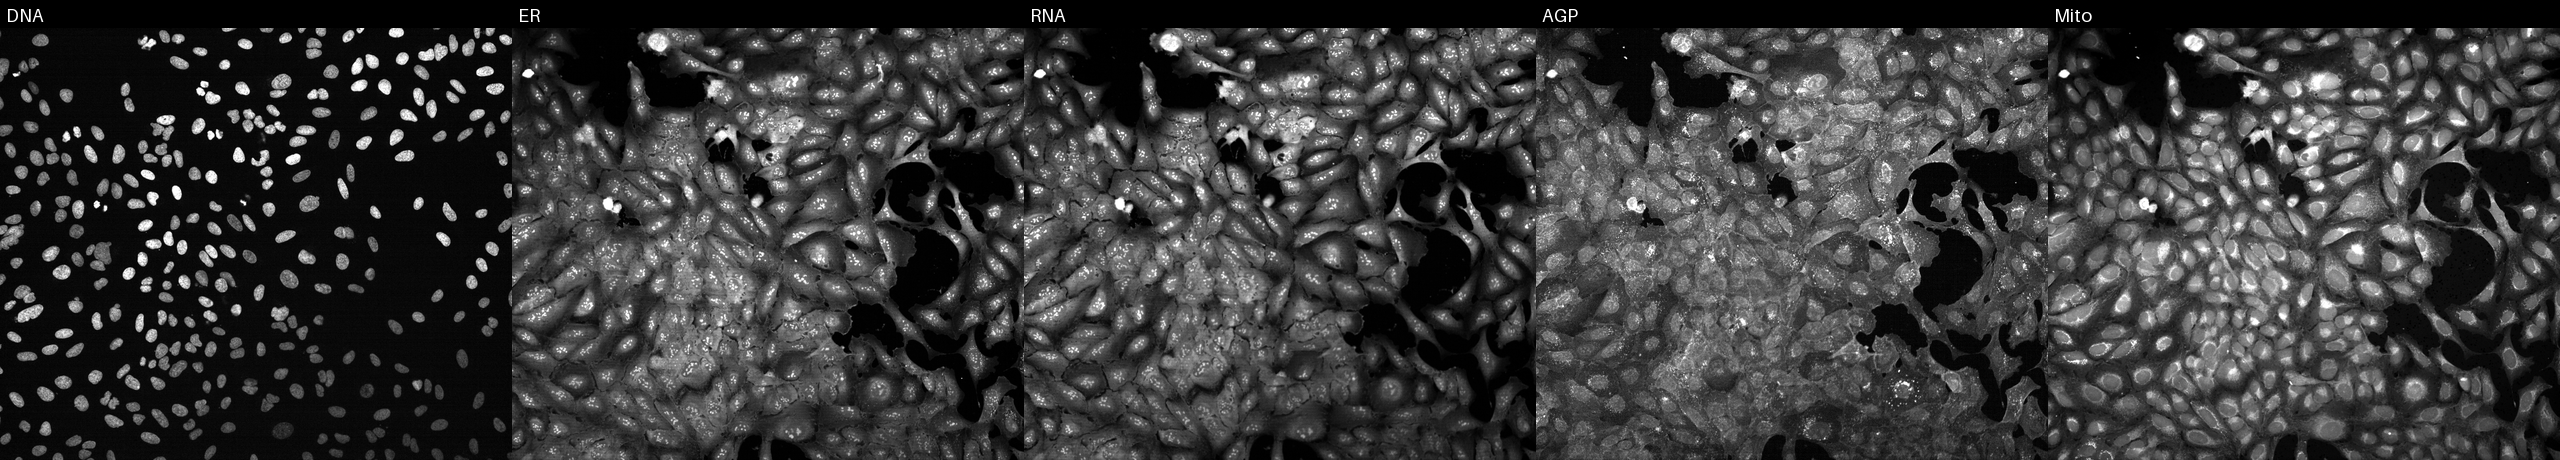
This image strip shows the five Cell Painting channels for a single field of U2OS cells with MYDGF knocked out by CRISPR. The five panels, left to right, show Hoechst 33342, concanavalin A, SYTO 14, phalloidin and WGA, MitoTracker.